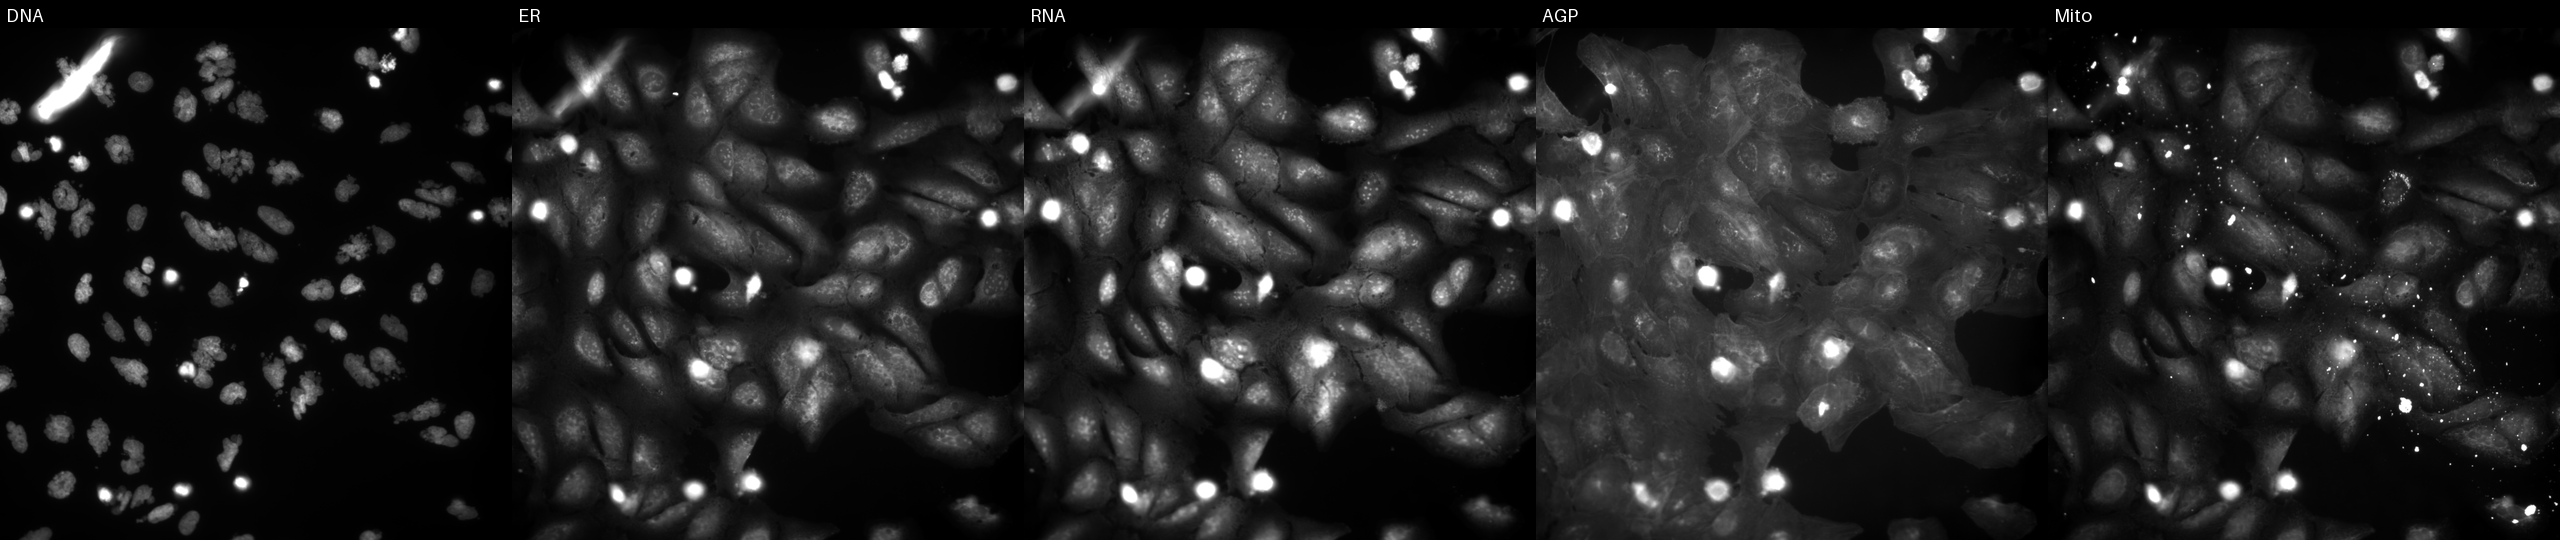
U2OS cells, Cell Painting assay, exposed to the positive-control compound AMG900. The five panels, left to right, show DNA, ER, RNA, AGP, and Mito. Each panel is percentile-stretched 16-bit fluorescence.